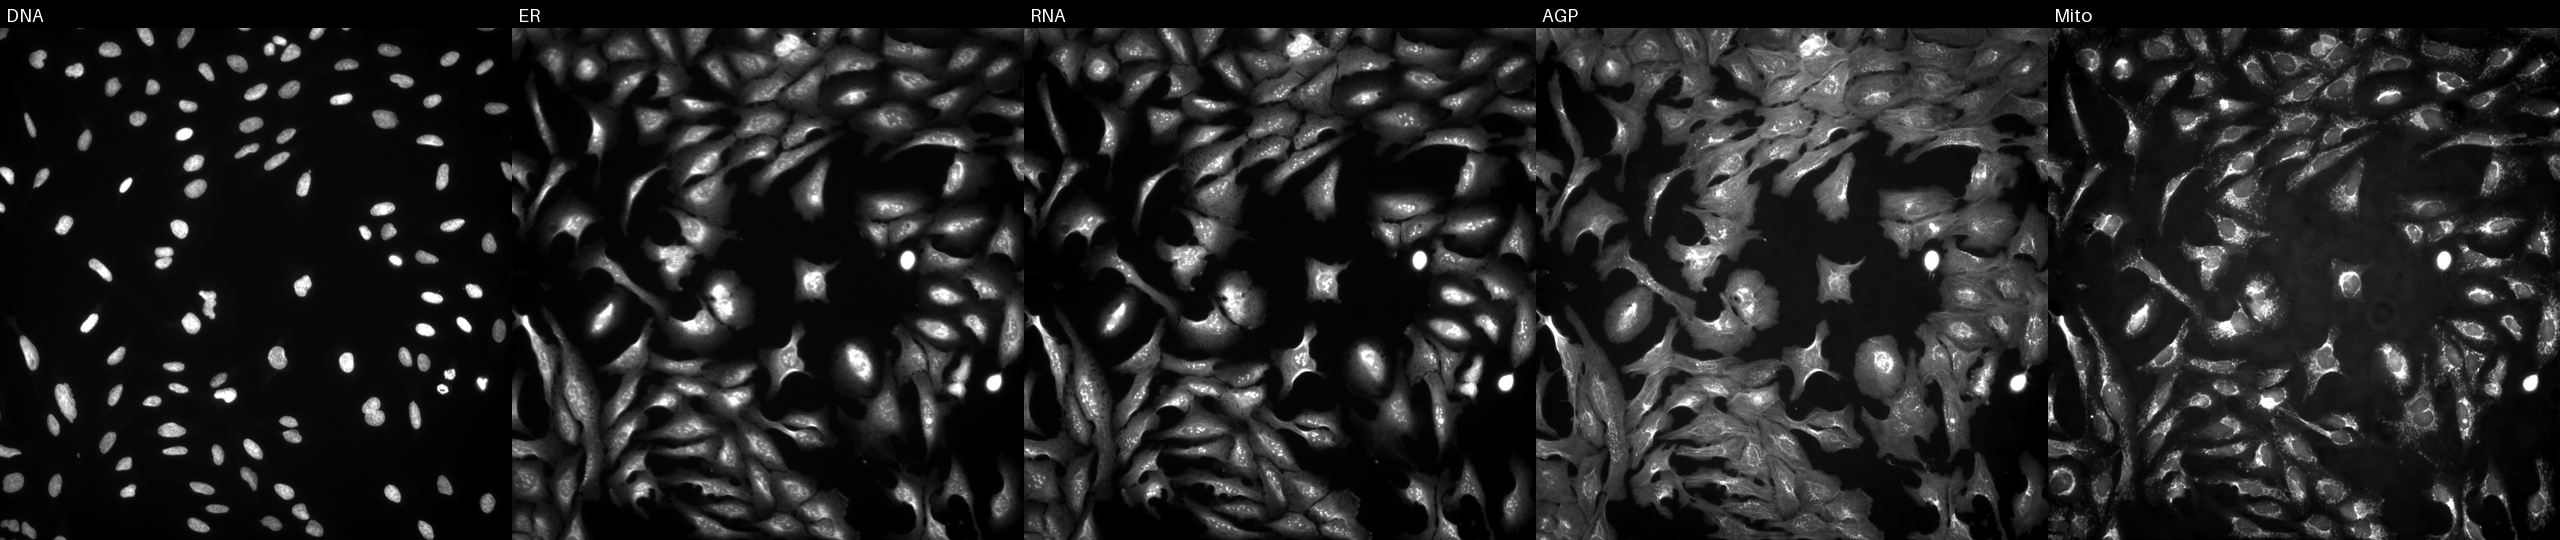
U2OS cells, Cell Painting assay, transduced with an ORF construct for TMEM69. Channels (left→right): DNA (nuclei); ER (endoplasmic reticulum); RNA (nucleoli and cytoplasmic RNA); AGP (actin cytoskeleton, Golgi, and plasma membrane); Mito (mitochondria). Each panel is percentile-stretched 16-bit fluorescence.